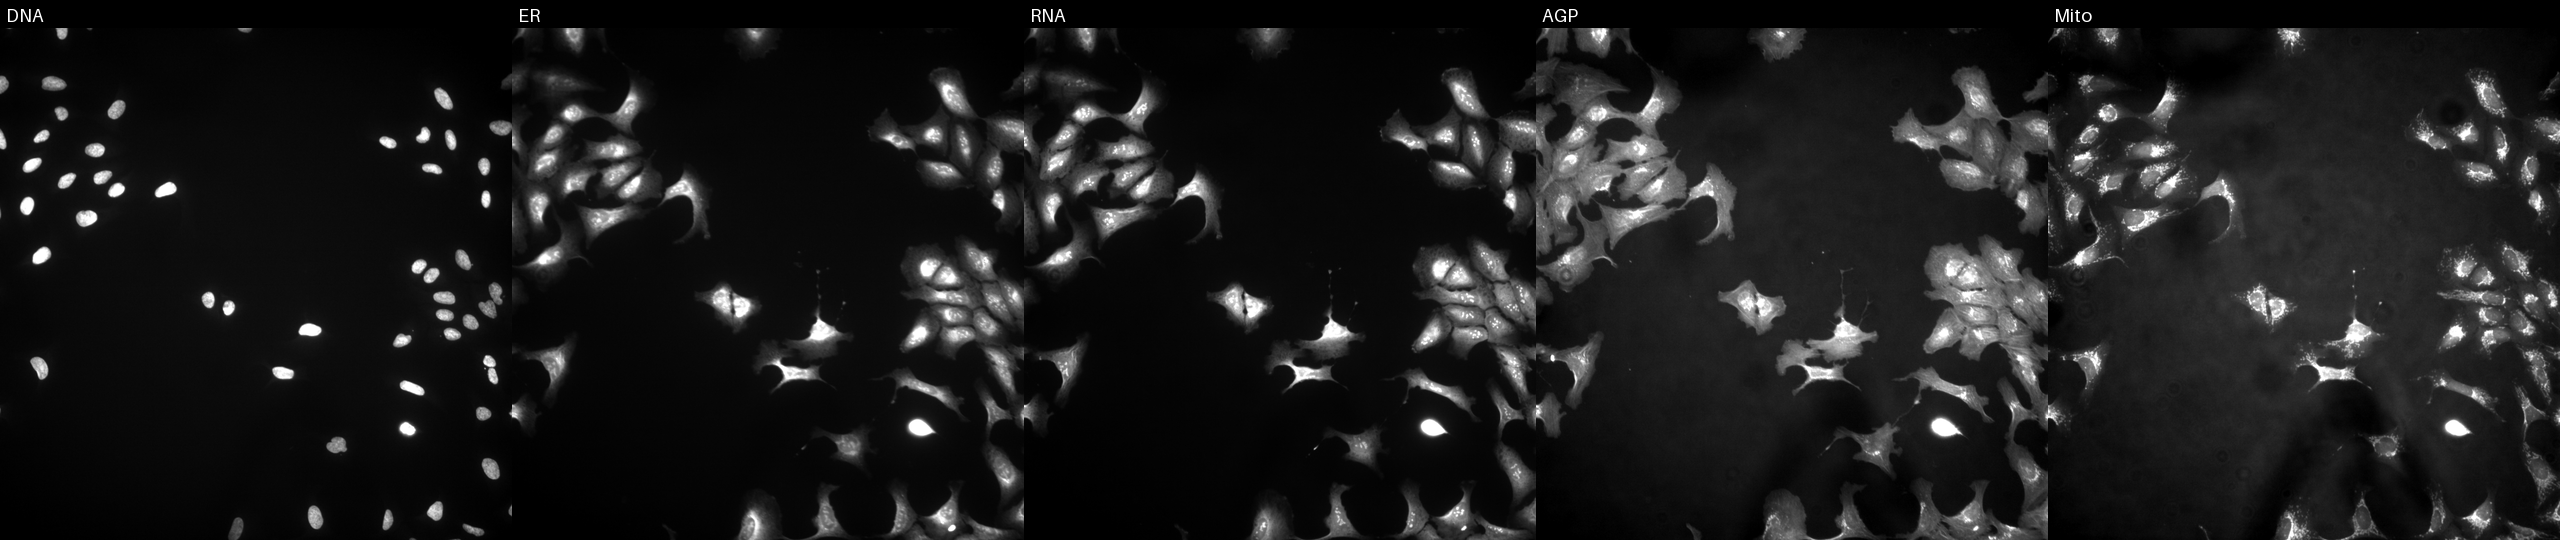
U2OS cells, Cell Painting assay, with SCNN1G overexpressed (ORF). The five panels, left to right, show DNA, ER, RNA, AGP, and Mito. Each panel is percentile-stretched 16-bit fluorescence. Source 4, plate BR00123506, well L05.